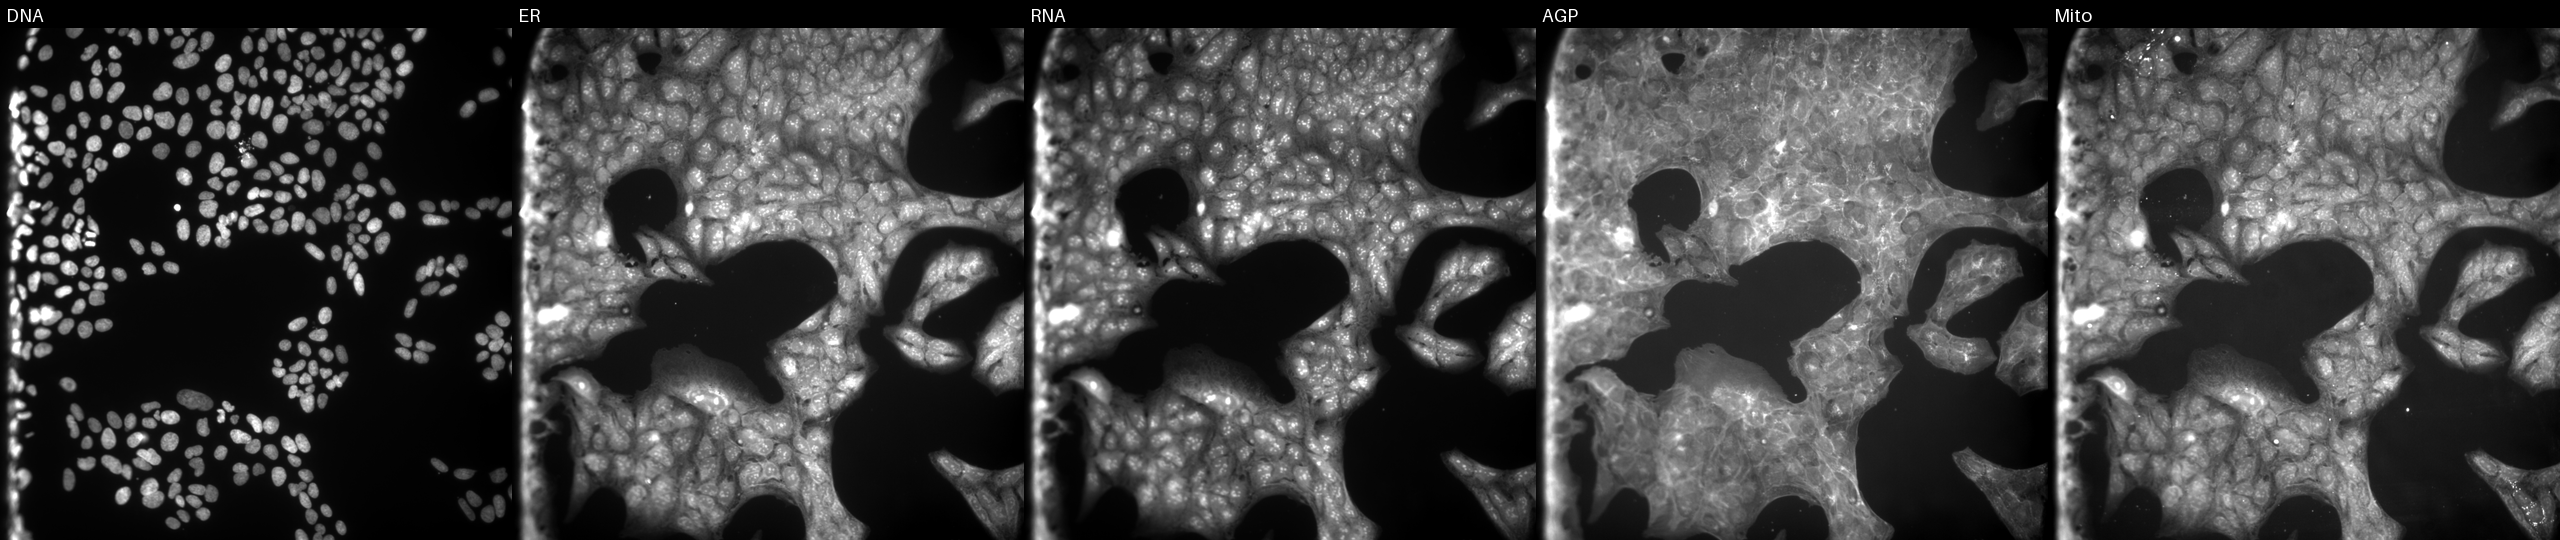
This image strip shows the five Cell Painting channels for a single field of U2OS cells perturbed with a small-molecule compound (InChIKey IBCXZJCWDGCXQT-UHFFFAOYSA-N) [SMILES: c1ccc(-c2[nH]ncc2-c2ccnc3ccccc23)nc1]. Panels show, left to right, Hoechst 33342, concanavalin A, SYTO 14, phalloidin and WGA, MitoTracker.